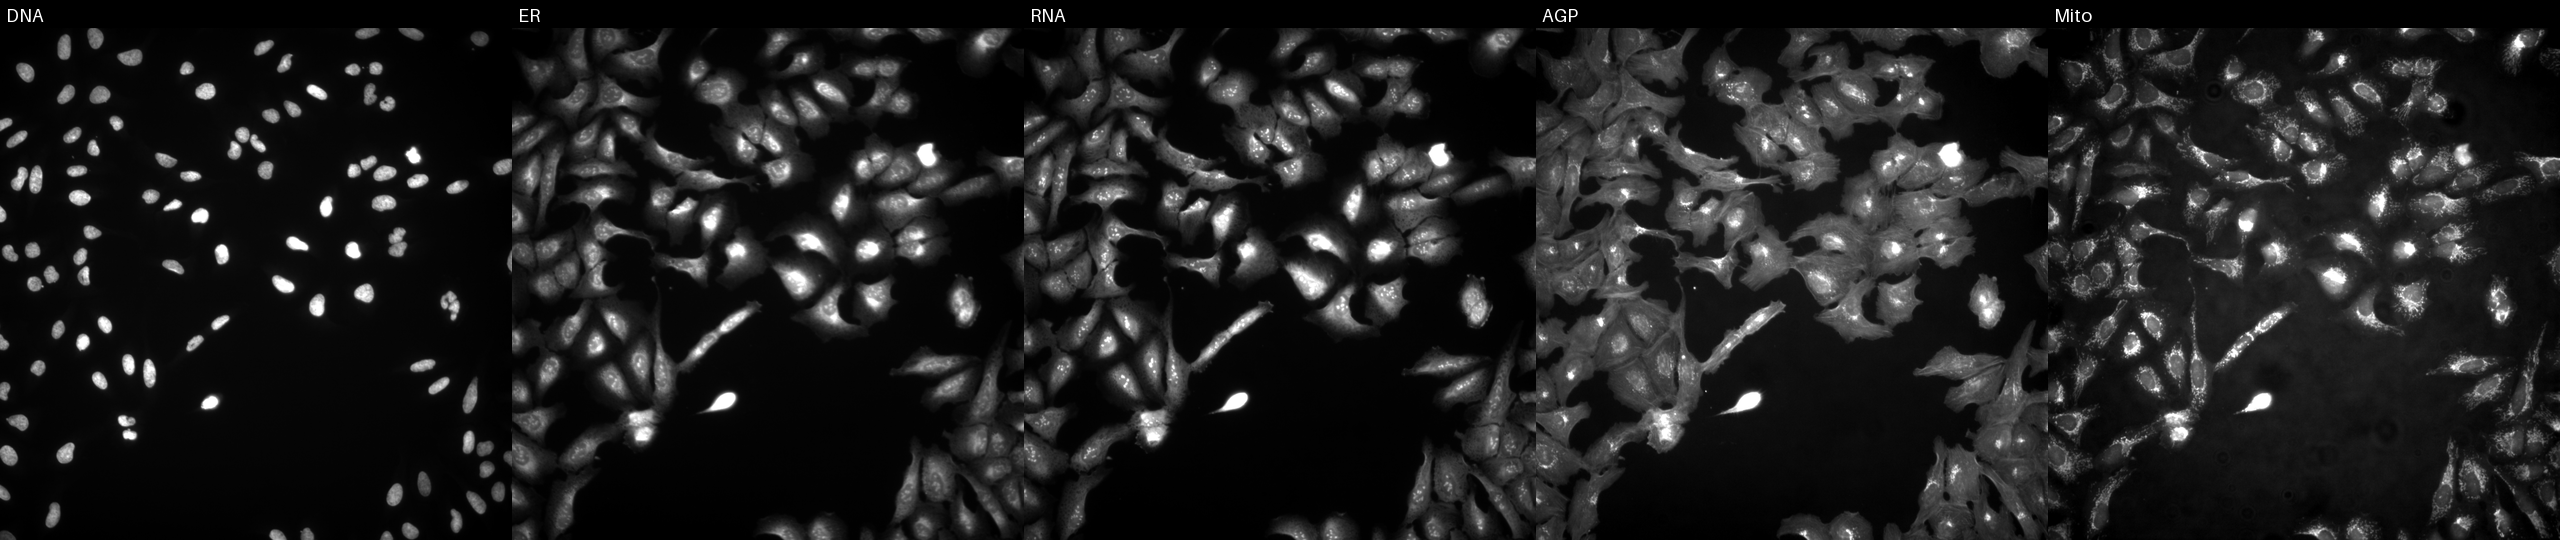
This image strip shows the five Cell Painting channels for a single field of U2OS cells with UQCC1 overexpressed (ORF) (JUMP id JCP2022_911369). From left to right: Hoechst 33342, concanavalin A, SYTO 14, phalloidin and WGA, MitoTracker. Source 4, plate BR00123509, well L14.